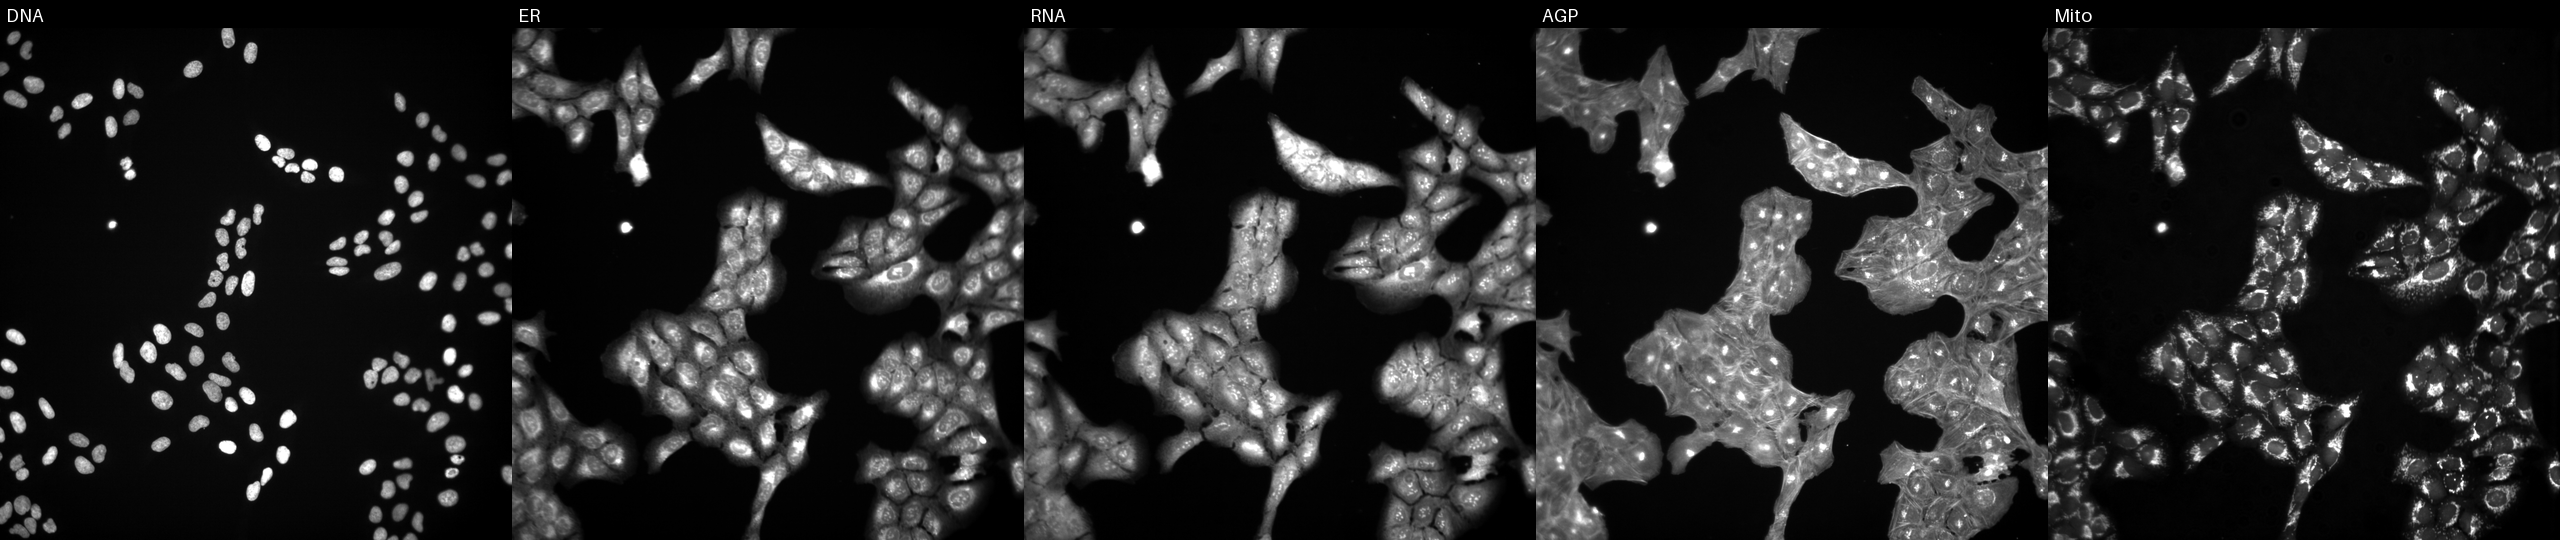
JUMP Cell Painting — TARGET2 plate. U2OS cells treated with a small-molecule compound (InChIKey UMUPQWIGCOZEOY-UHFFFAOYSA-N) (JUMP id JCP2022_090205). The five panels, left to right, show DNA (nuclei); ER (endoplasmic reticulum); RNA (nucleoli and cytoplasmic RNA); AGP (actin cytoskeleton, Golgi, and plasma membrane); Mito (mitochondria). Source 3, plate JCPQC051, well D24.